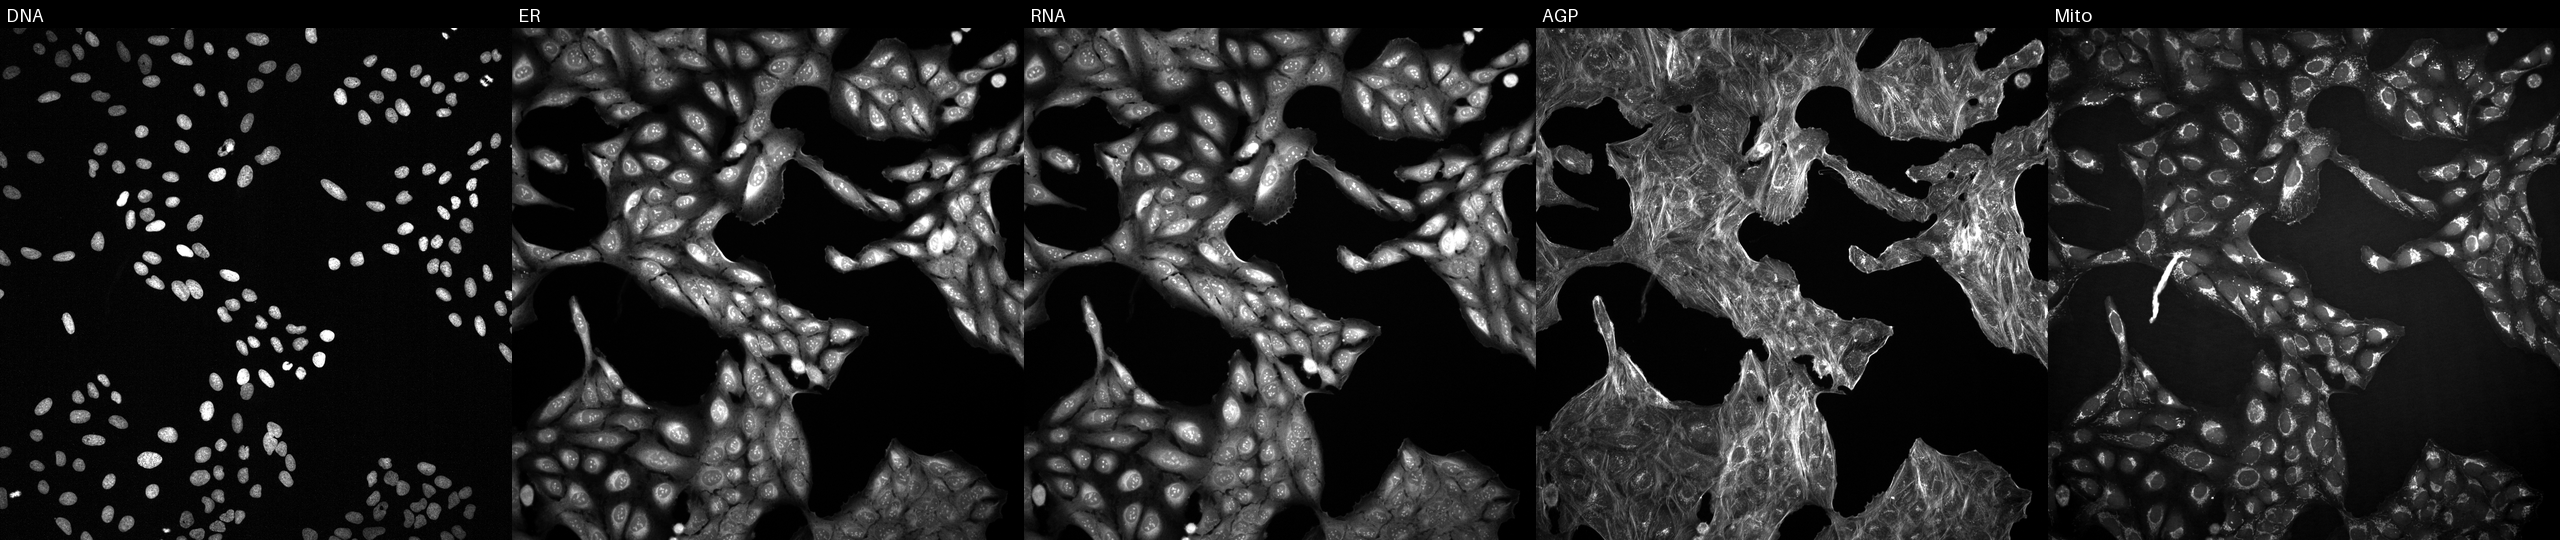
Channels (left→right): DNA (nuclei); ER (endoplasmic reticulum); RNA (nucleoli and cytoplasmic RNA); AGP (actin cytoskeleton, Golgi, and plasma membrane); Mito (mitochondria). U2OS osteosarcoma cells perturbed with a small-molecule compound (InChIKey VLYPLRRWQWDUDY-UHFFFAOYSA-N) (JUMP id JCP2022_094852). Cell Painting assay, JUMP-CP dataset.